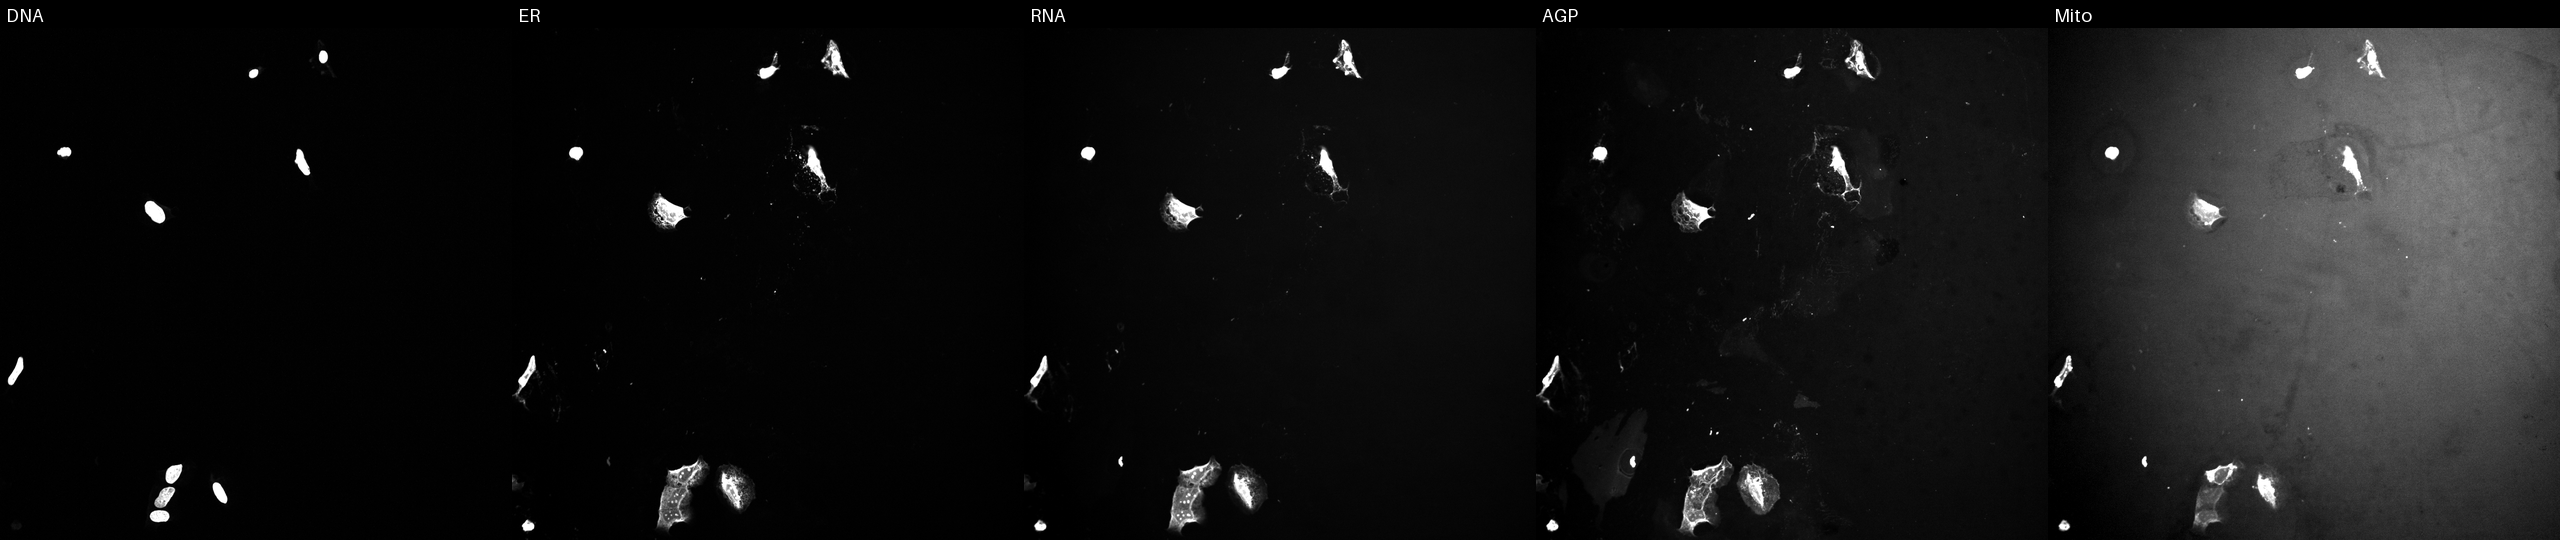
U2OS cells, Cell Painting assay, exposed to a small-molecule compound (JUMP id JCP2022_055397). Channels (left→right): DNA, ER, RNA, AGP, and Mito. Each panel is percentile-stretched 16-bit fluorescence. Source 10, plate Dest210803-153958, well B22.